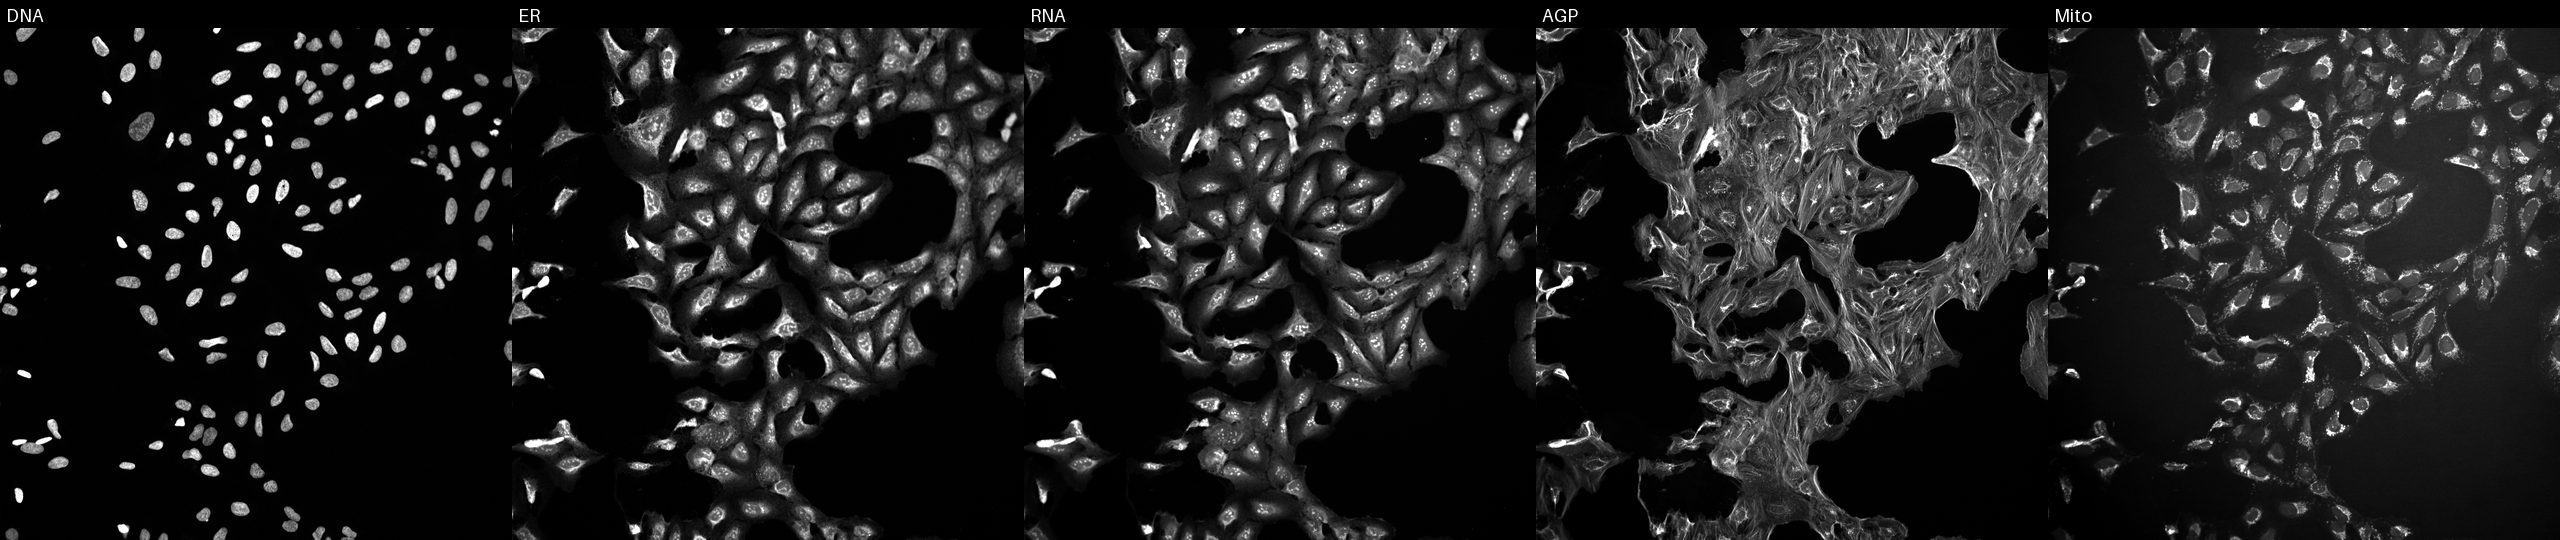
High-content fluorescence microscopy (Cell Painting). Cell line: U2OS. Perturbation: treated with DMSO vehicle only (negative control). Panels show, left to right, DNA, ER, RNA, AGP, and Mito.